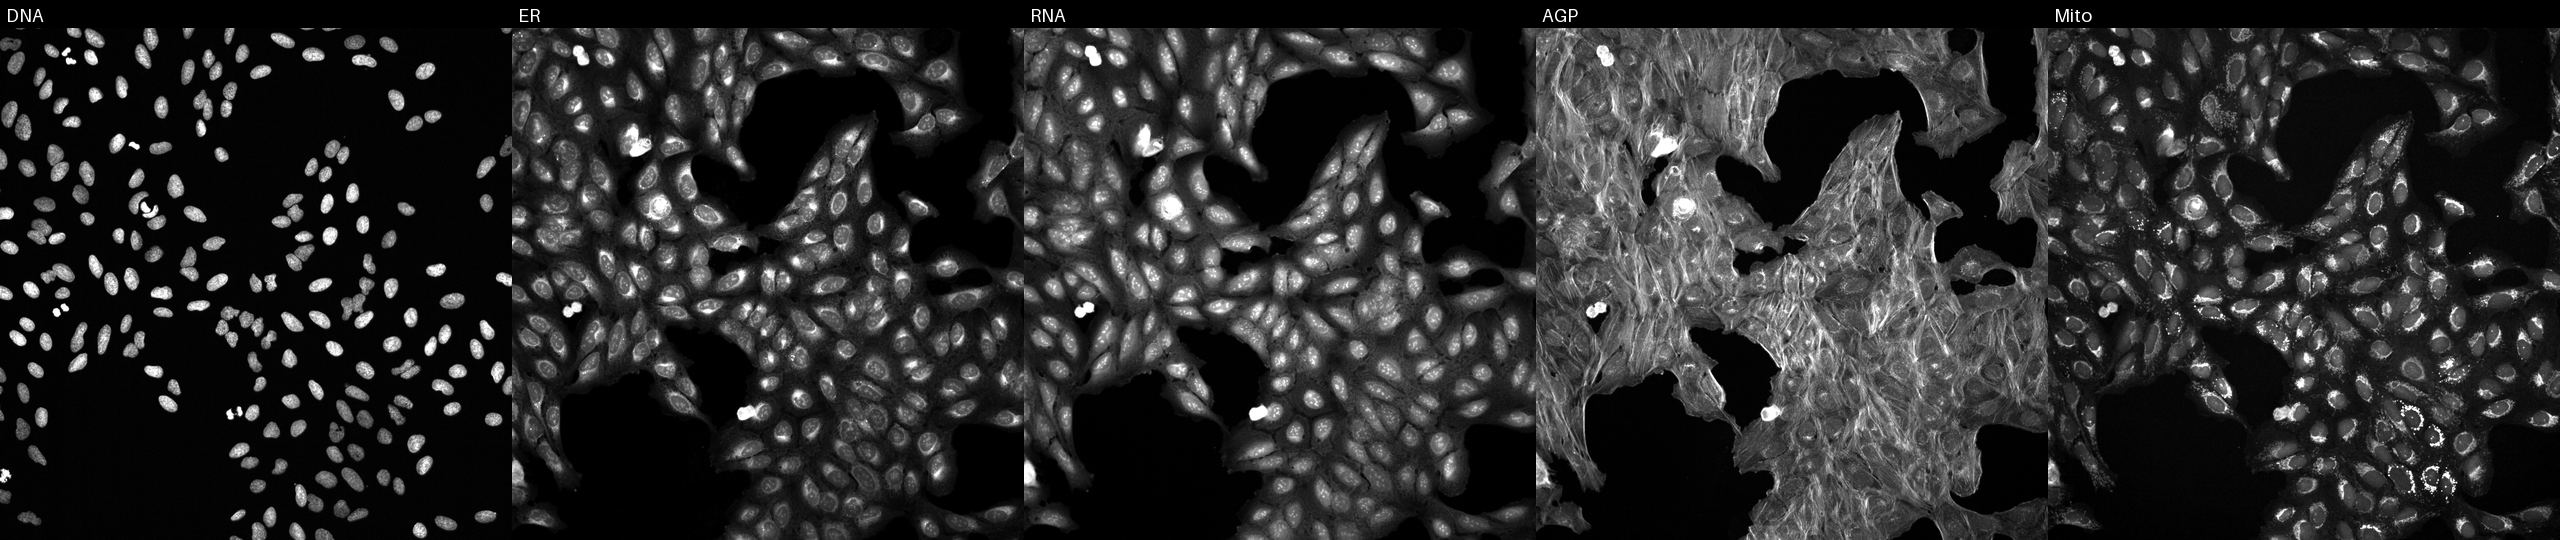
U2OS cells, Cell Painting assay, exposed to a small-molecule compound (InChIKey UVKBVLFPBZQHBZ-UHFFFAOYSA-N) (JUMP id JCP2022_091831). From left to right: Hoechst 33342, concanavalin A, SYTO 14, phalloidin and WGA, MitoTracker. Each panel is percentile-stretched 16-bit fluorescence. Source 6, plate 110000293083, well M18.